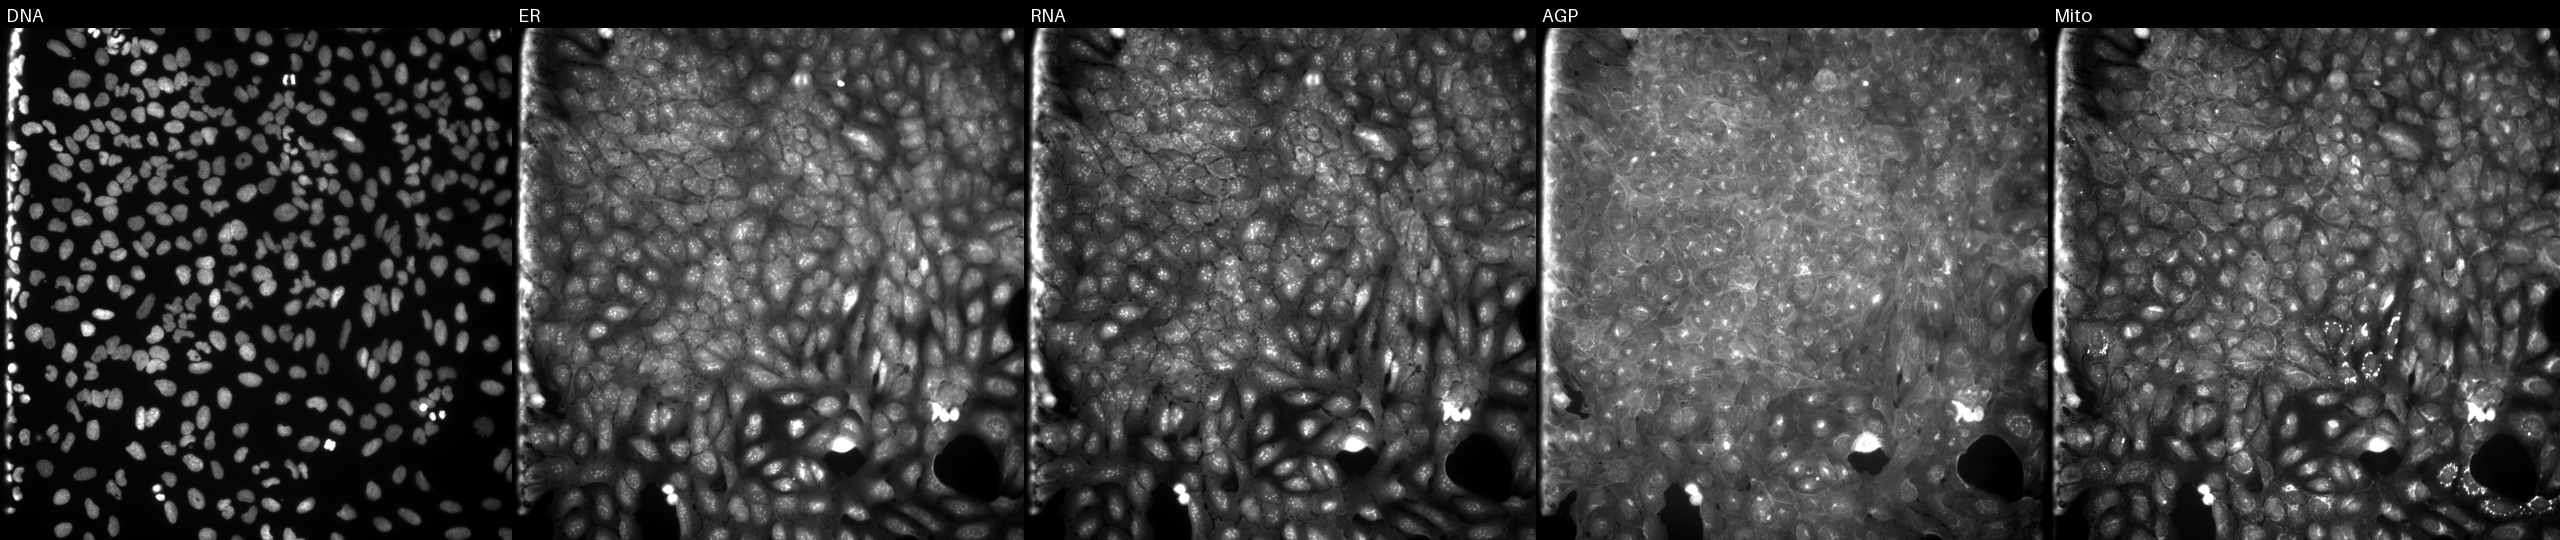
This image strip shows the five Cell Painting channels for a single field of U2OS cells perturbed with a small-molecule compound (InChIKey YDENJWGVACIEBL-UHFFFAOYSA-N) [SMILES: Cc1cccc(=NC(=O)c2ccc([N+](=O)[O-])cc2Cl)[nH]1]. Channels (left→right): Hoechst 33342, concanavalin A, SYTO 14, phalloidin and WGA, MitoTracker.